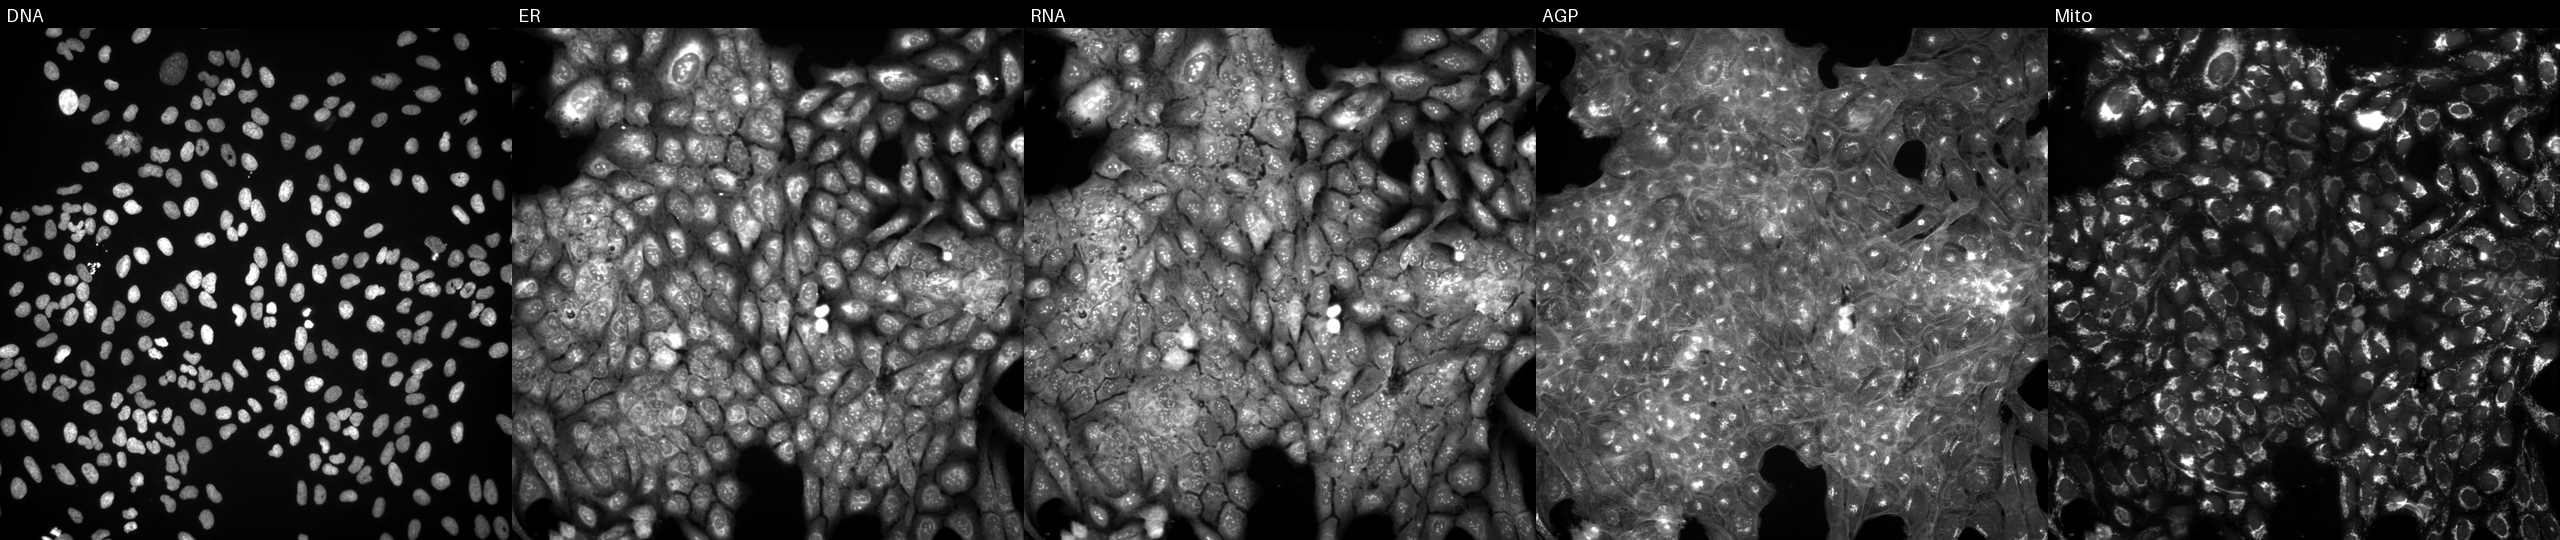
Channels (left→right): DNA, ER, RNA, AGP, and Mito. U2OS osteosarcoma cells exposed to DMSO alone as a negative control (JUMP id JCP2022_033924). Cell Painting assay, JUMP-CP dataset.